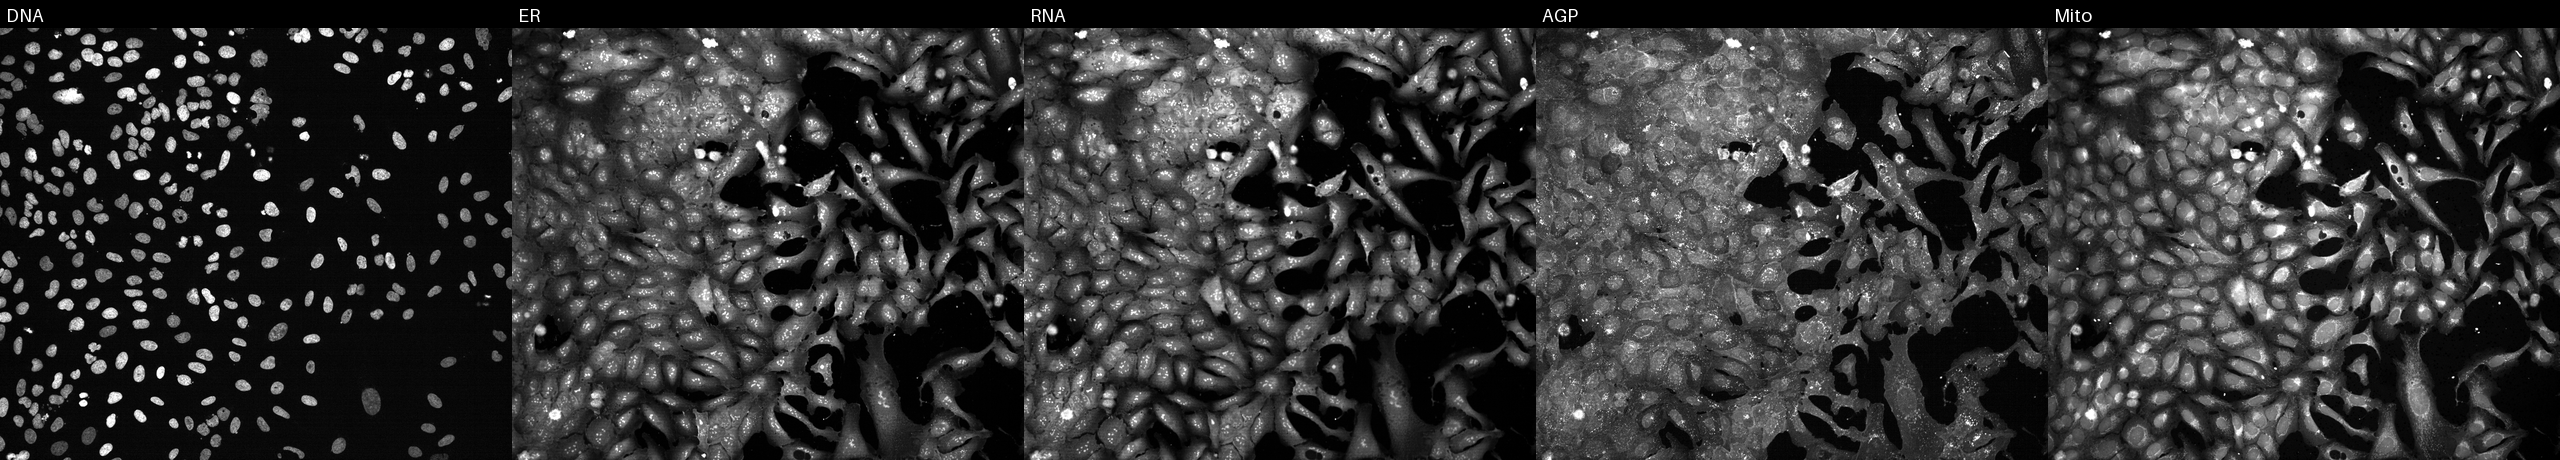
This image strip shows the five Cell Painting channels for a single field of U2OS cells CRISPR-edited to disrupt SLC46A1 (JUMP id JCP2022_806542). Channels (left→right): DNA, ER, RNA, AGP, and Mito.